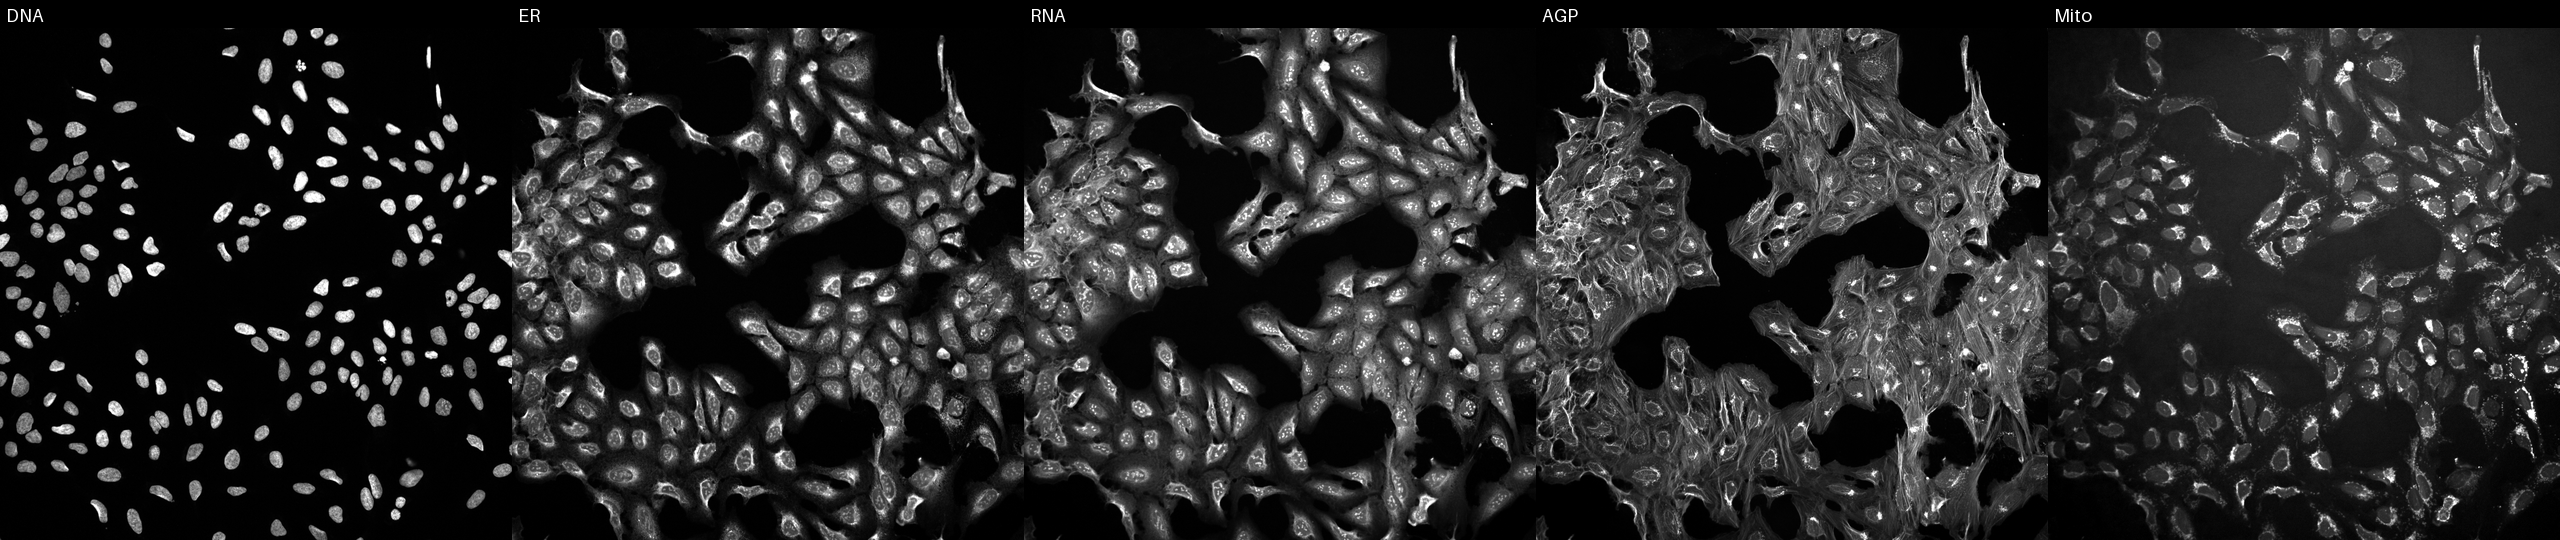
U2OS cells, Cell Painting assay, untreated (empty-well control). Panels show, left to right, DNA (nuclei); ER (endoplasmic reticulum); RNA (nucleoli and cytoplasmic RNA); AGP (actin cytoskeleton, Golgi, and plasma membrane); Mito (mitochondria). Each panel is percentile-stretched 16-bit fluorescence. Source 10, plate Dest210531-152324, well C03.